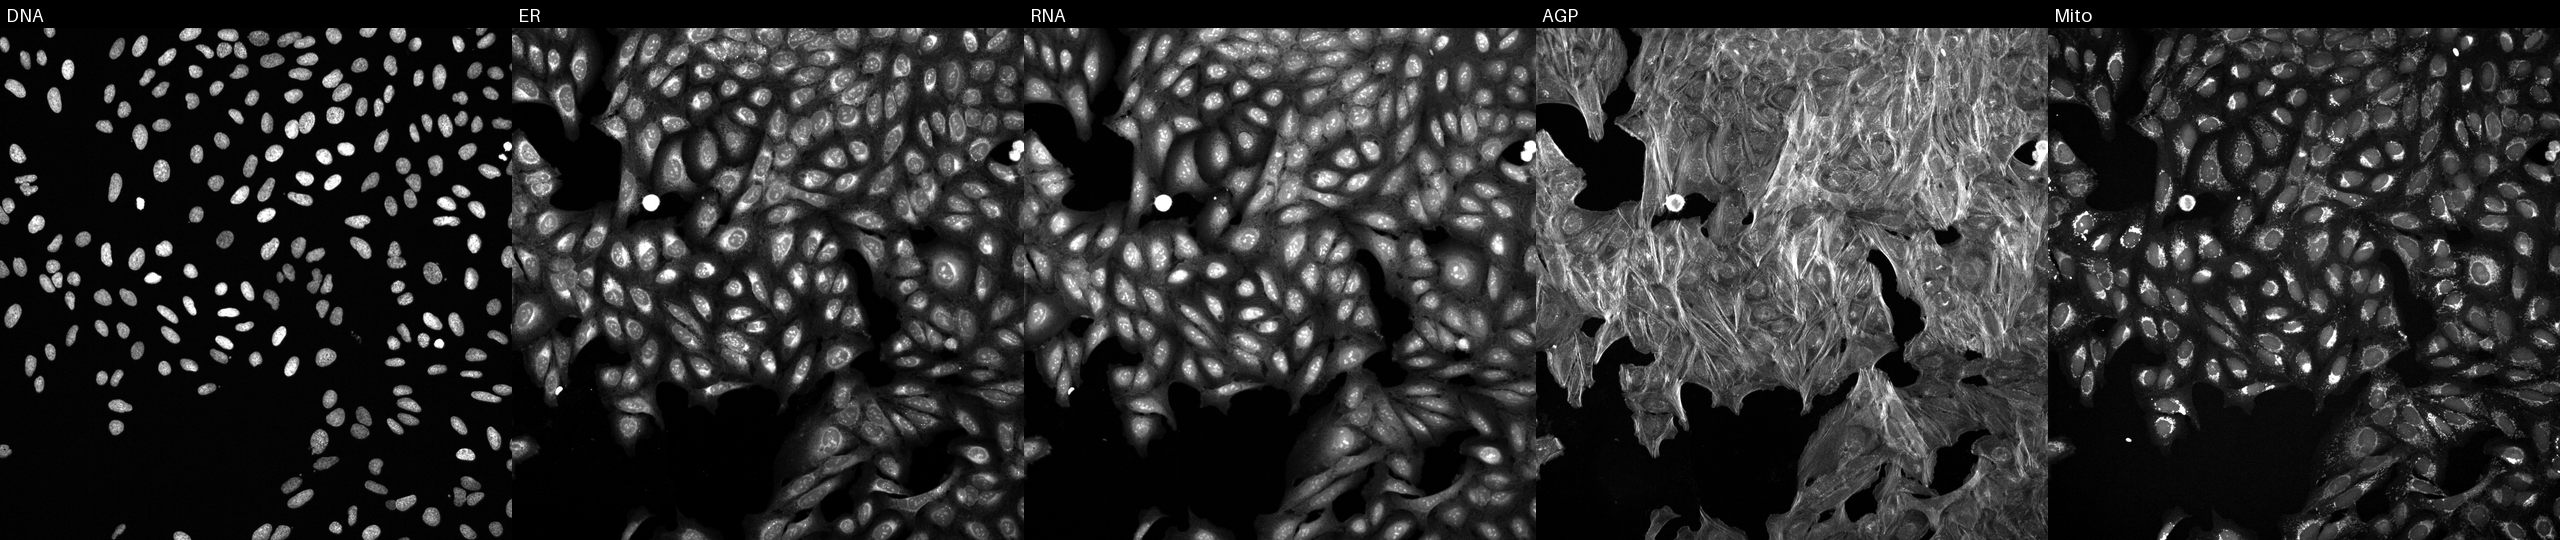
High-content fluorescence microscopy (Cell Painting). Cell line: U2OS. Perturbation: treated with a small-molecule compound (JUMP id JCP2022_066591). Channels (left→right): DNA, ER, RNA, AGP, and Mito. Source 6, plate 110000293083, well K12.